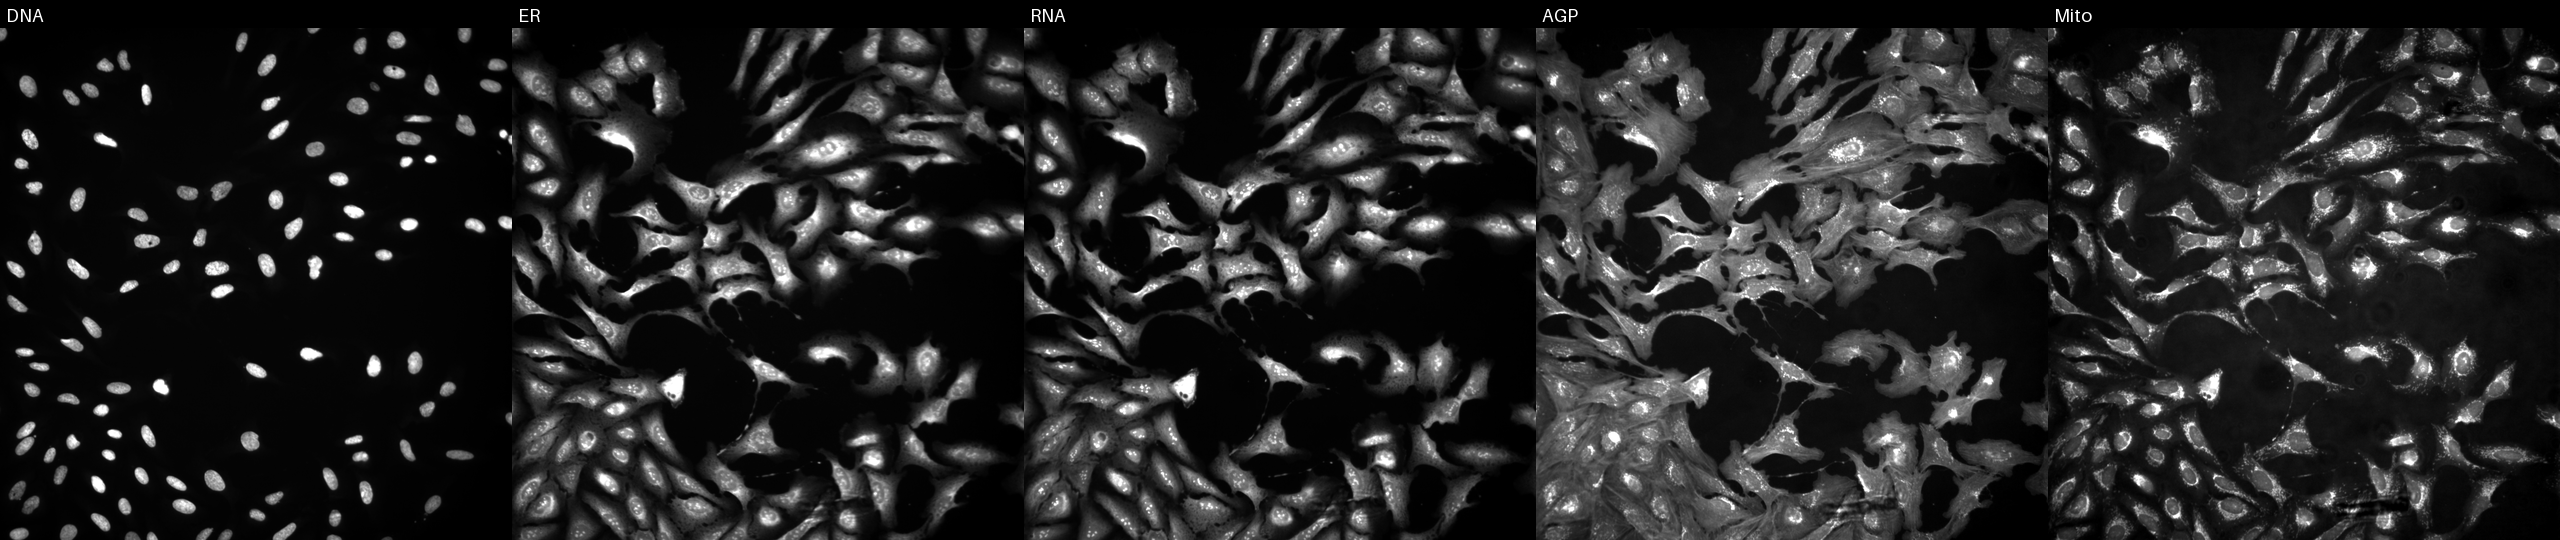
High-content fluorescence microscopy (Cell Painting). Cell line: U2OS. Perturbation: transduced with an ORF construct for STYK1. Panels show, left to right, Hoechst 33342, concanavalin A, SYTO 14, phalloidin and WGA, MitoTracker.